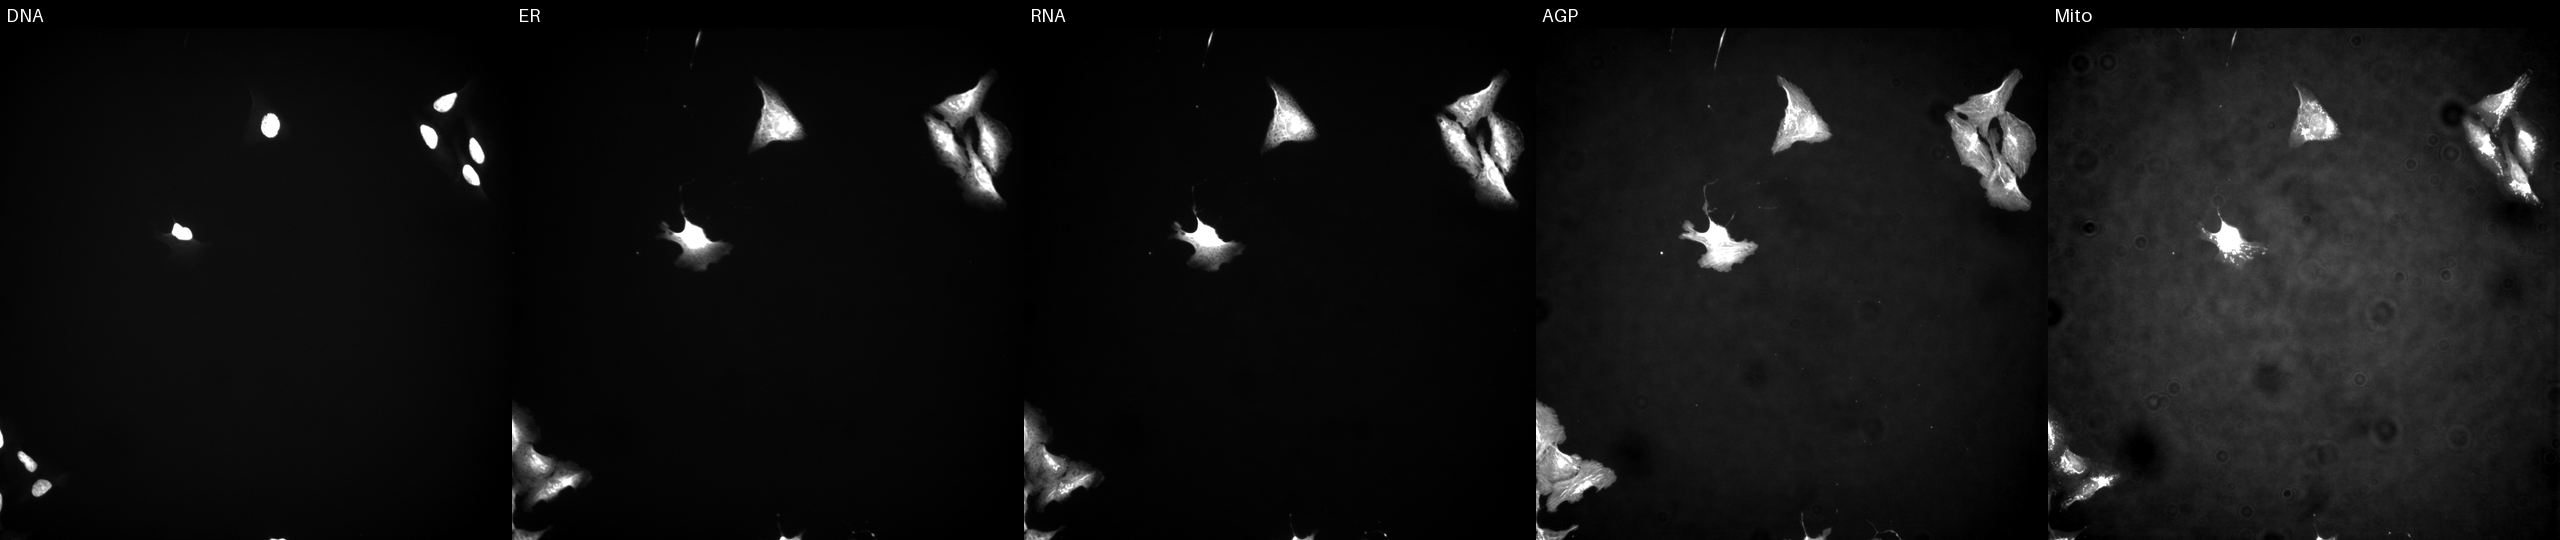
U2OS cells, Cell Painting assay, with PNPLA4 overexpressed (ORF). The five panels, left to right, show DNA, ER, RNA, AGP, and Mito. Each panel is percentile-stretched 16-bit fluorescence.